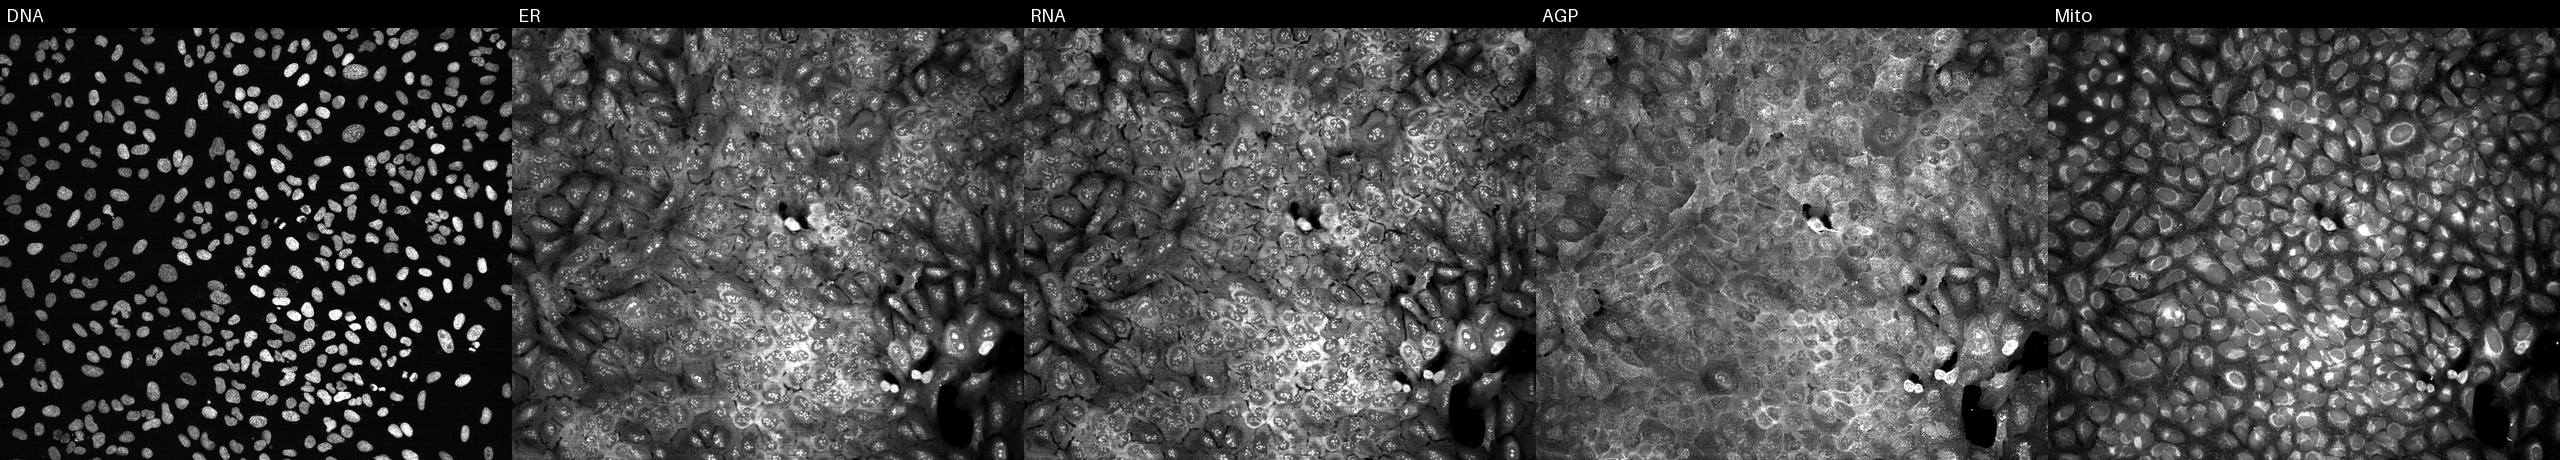
Five-channel Cell Painting image of U2OS cells CRISPR-edited to disrupt ACOT1 (JUMP id JCP2022_800115). From left to right: DNA, ER, RNA, AGP, and Mito.